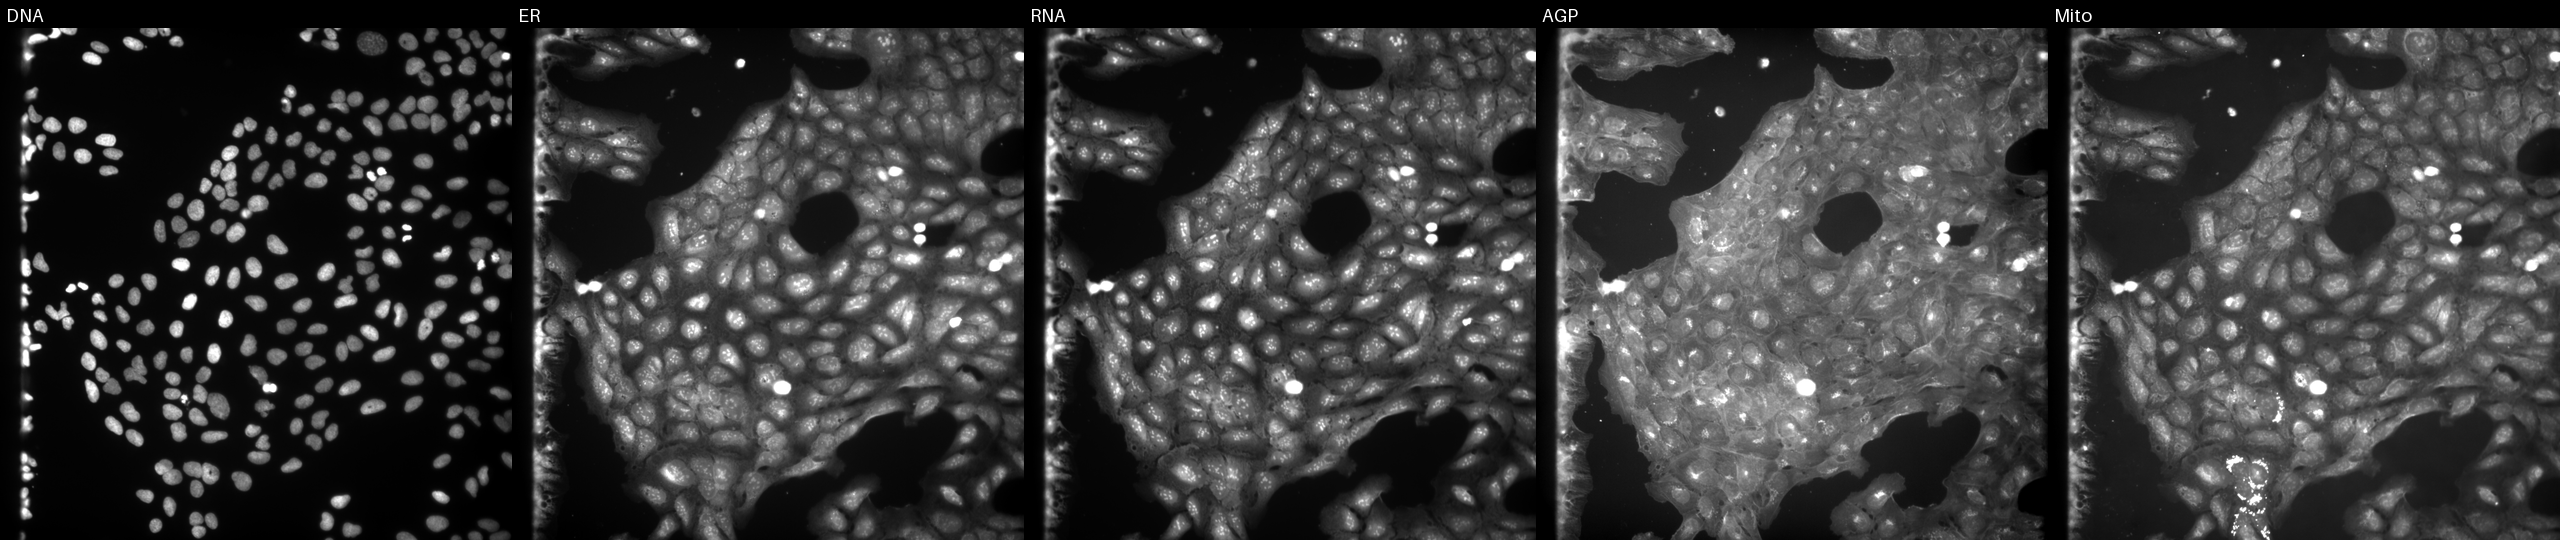
Five-channel Cell Painting image of U2OS cells perturbed with a small-molecule compound (InChIKey IESBOTYJWIYFCA-UHFFFAOYSA-N) (JUMP id JCP2022_034599). Channels (left→right): Hoechst 33342, concanavalin A, SYTO 14, phalloidin and WGA, MitoTracker. Source 9, plate GR00003381, well B11.